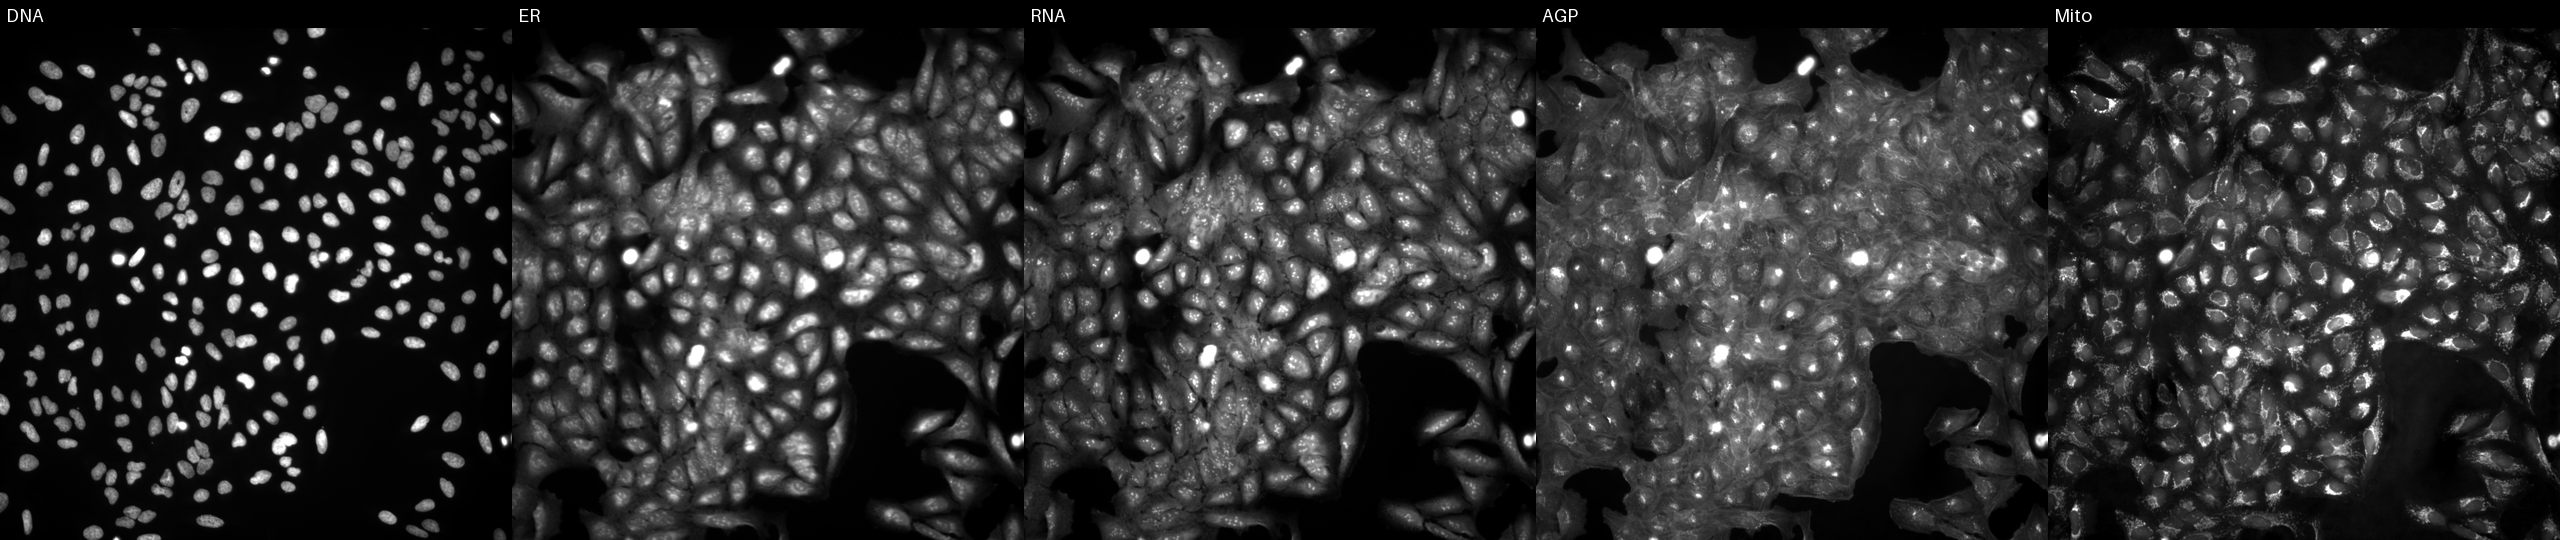
U2OS cells, Cell Painting assay, in an empty control well (no perturbation) (JUMP id JCP2022_999999). Channels (left→right): DNA, ER, RNA, AGP, and Mito. Each panel is percentile-stretched 16-bit fluorescence. Source 4, plate BR00123946, well B08.